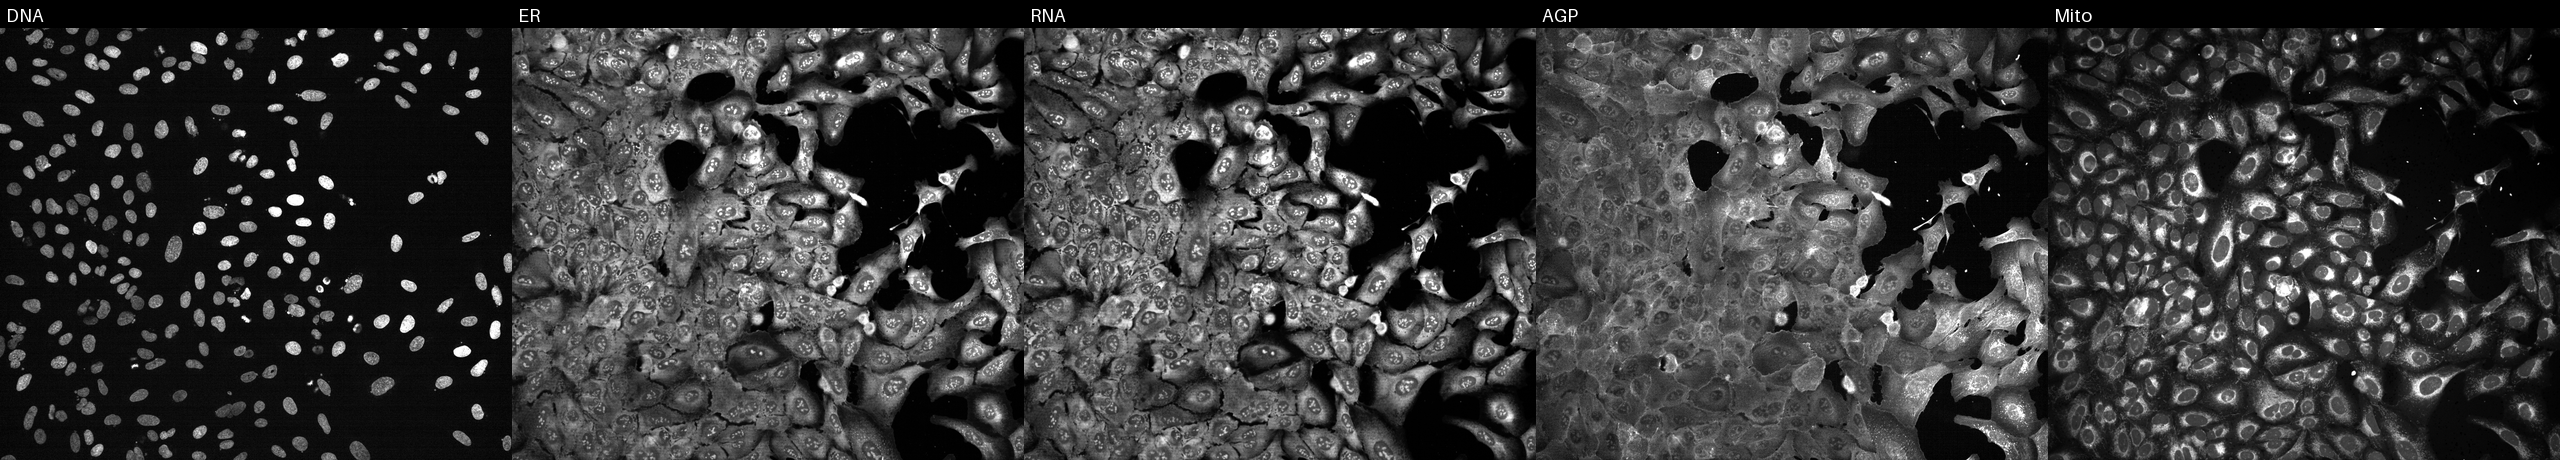
From left to right: DNA (nuclei); ER (endoplasmic reticulum); RNA (nucleoli and cytoplasmic RNA); AGP (actin cytoskeleton, Golgi, and plasma membrane); Mito (mitochondria). U2OS osteosarcoma cells CRISPR-edited to disrupt TGM3. Cell Painting assay, JUMP-CP dataset.